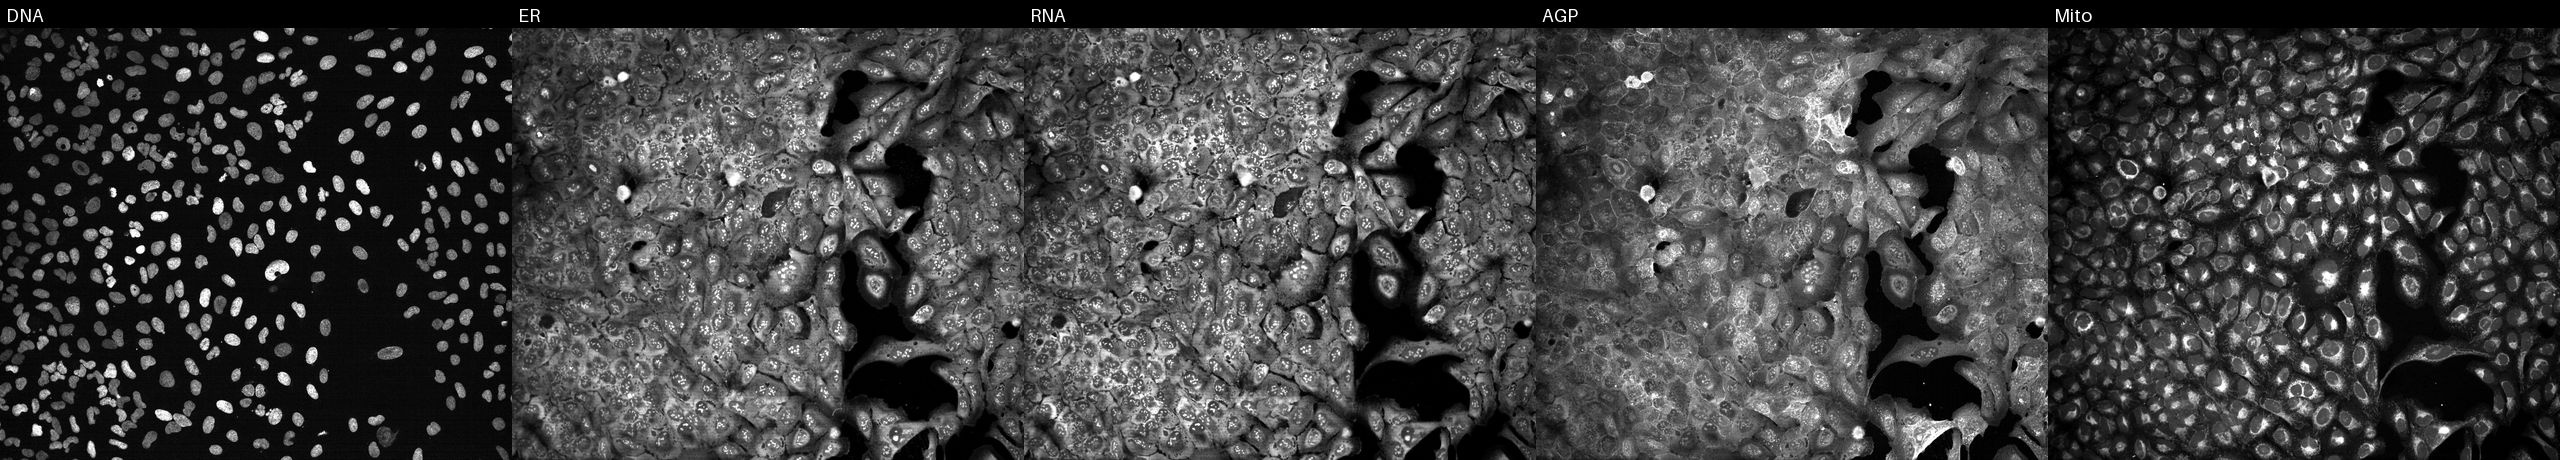
Five-channel Cell Painting image of U2OS cells CRISPR-edited to disrupt ABCA7 (JUMP id JCP2022_800028). The five panels, left to right, show Hoechst 33342, concanavalin A, SYTO 14, phalloidin and WGA, MitoTracker. Source 13, plate CP-CC9-R4-04, well J18.